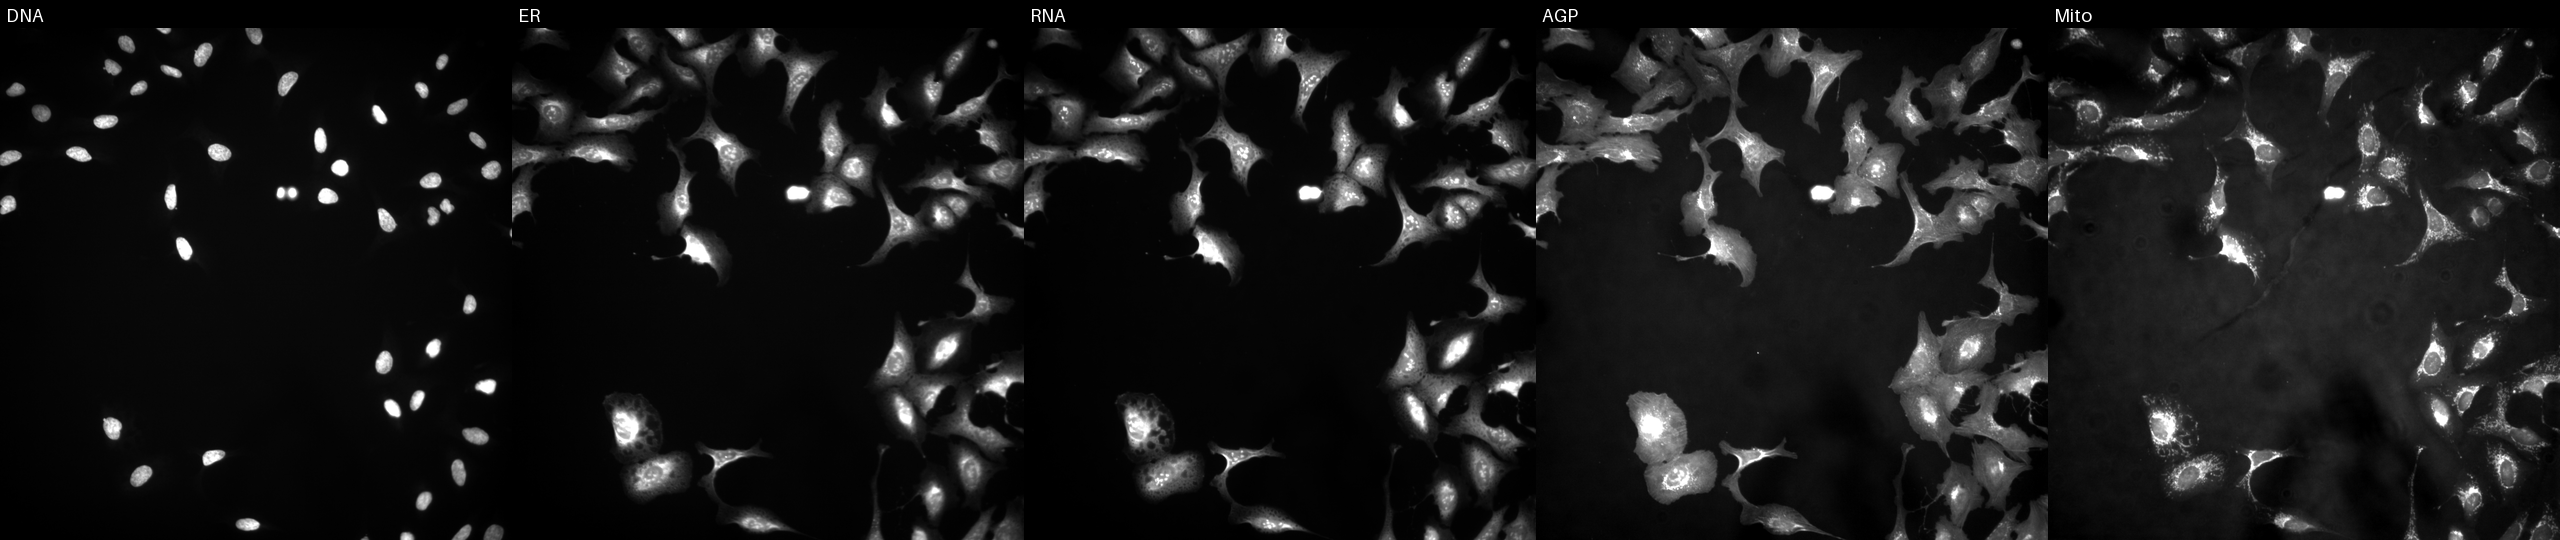
U2OS cells, Cell Painting assay, overexpressing TMEM140 via ORF transduction. Channels (left→right): DNA, ER, RNA, AGP, and Mito. Each panel is percentile-stretched 16-bit fluorescence.